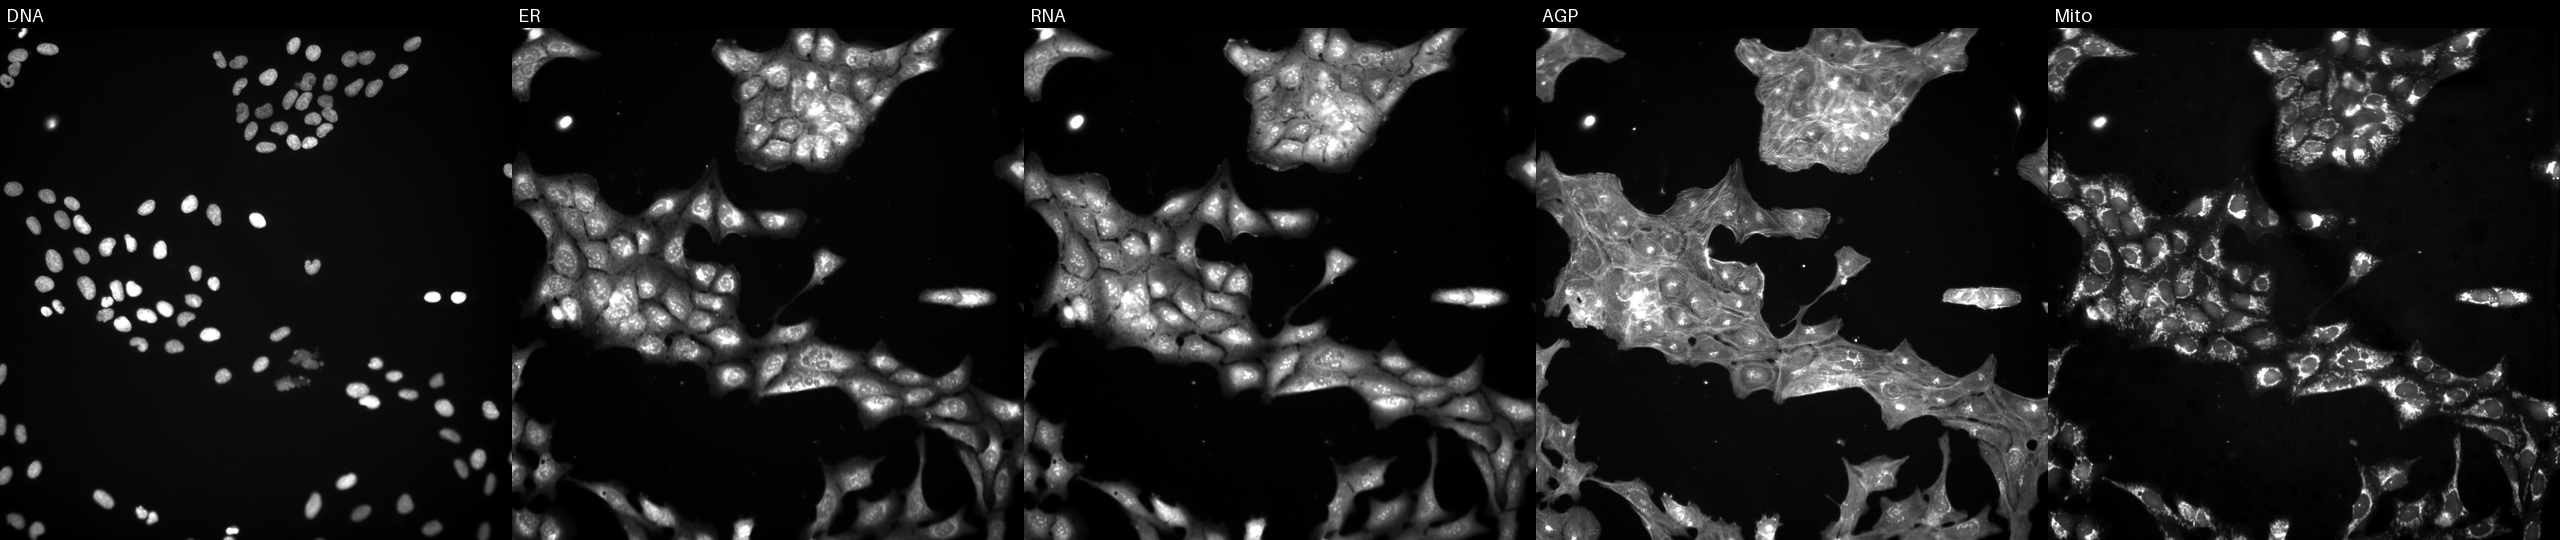
Five-channel Cell Painting image of U2OS cells treated with a small-molecule compound (JUMP id JCP2022_075916). The five panels, left to right, show DNA (nuclei); ER (endoplasmic reticulum); RNA (nucleoli and cytoplasmic RNA); AGP (actin cytoskeleton, Golgi, and plasma membrane); Mito (mitochondria). Source 3, plate JCPQC053, well P17.